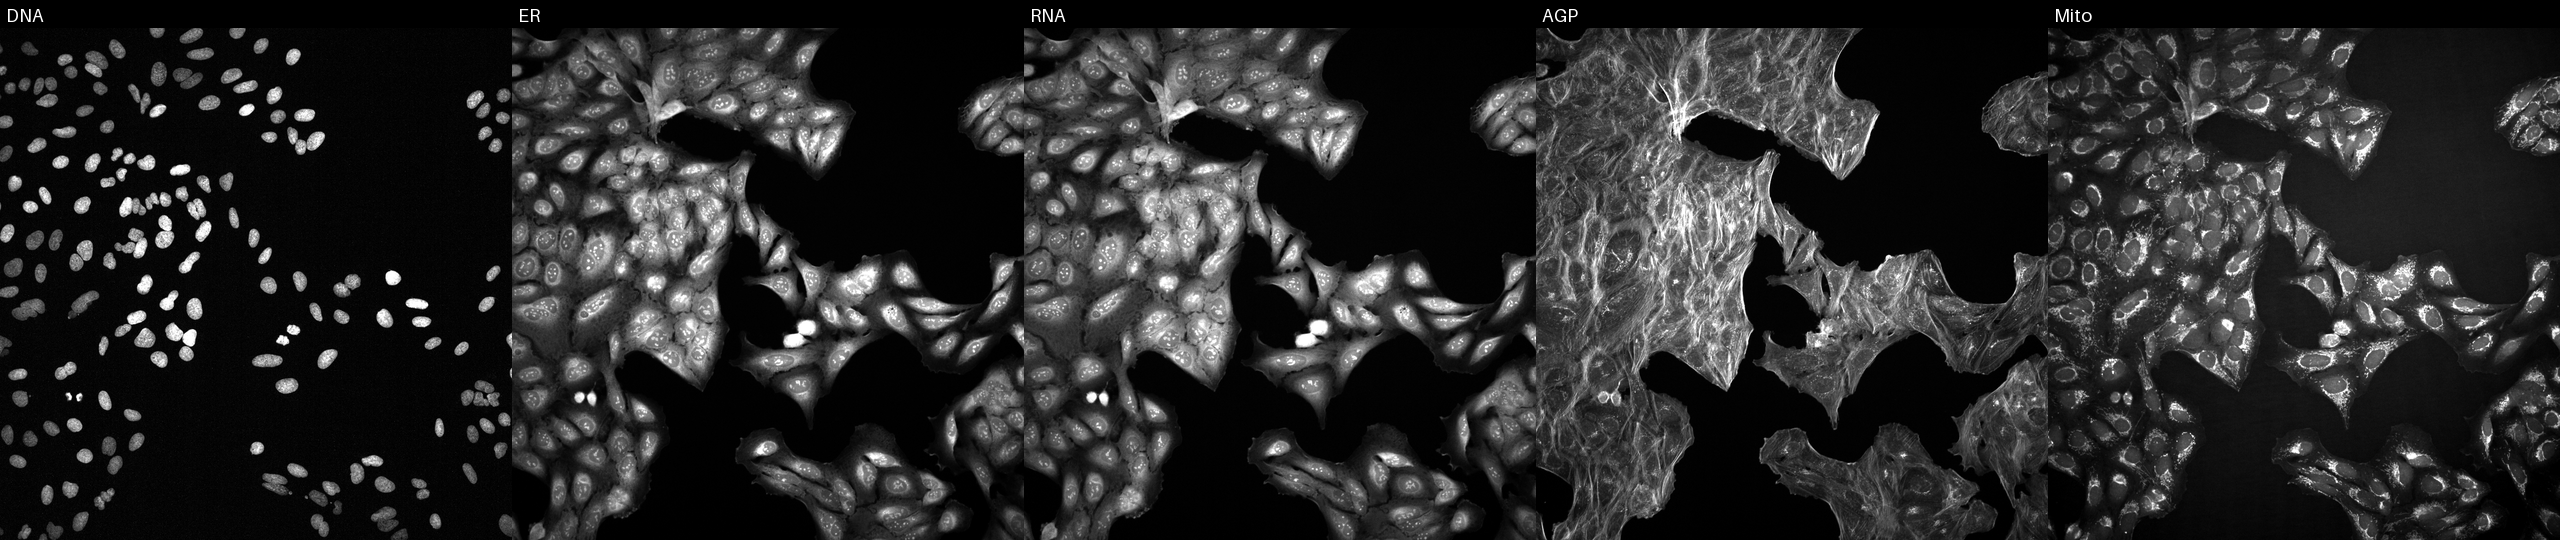
Channels (left→right): DNA (nuclei); ER (endoplasmic reticulum); RNA (nucleoli and cytoplasmic RNA); AGP (actin cytoskeleton, Golgi, and plasma membrane); Mito (mitochondria). U2OS osteosarcoma cells with an unidentified perturbation (not annotated in JUMP metadata). Cell Painting assay, JUMP-CP dataset. Source 2, plate 1053601756, well P03.